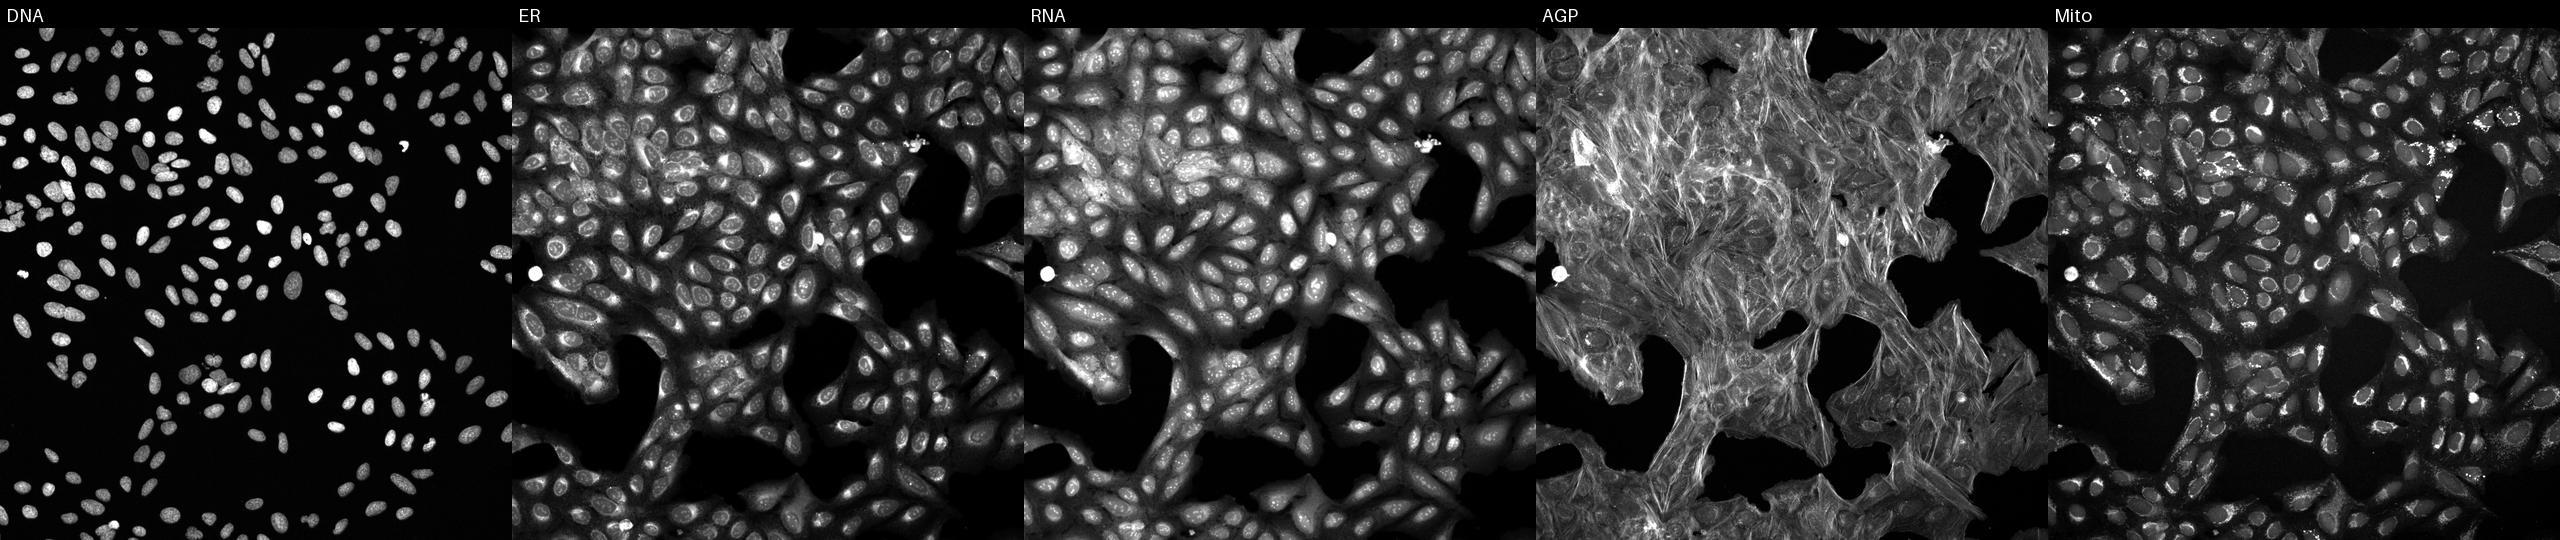
This image strip shows the five Cell Painting channels for a single field of U2OS cells perturbed with a small-molecule compound (InChIKey QMNKIMQVXKIPID-UHFFFAOYSA-N) (JUMP id JCP2022_074461). The five panels, left to right, show DNA, ER, RNA, AGP, and Mito.